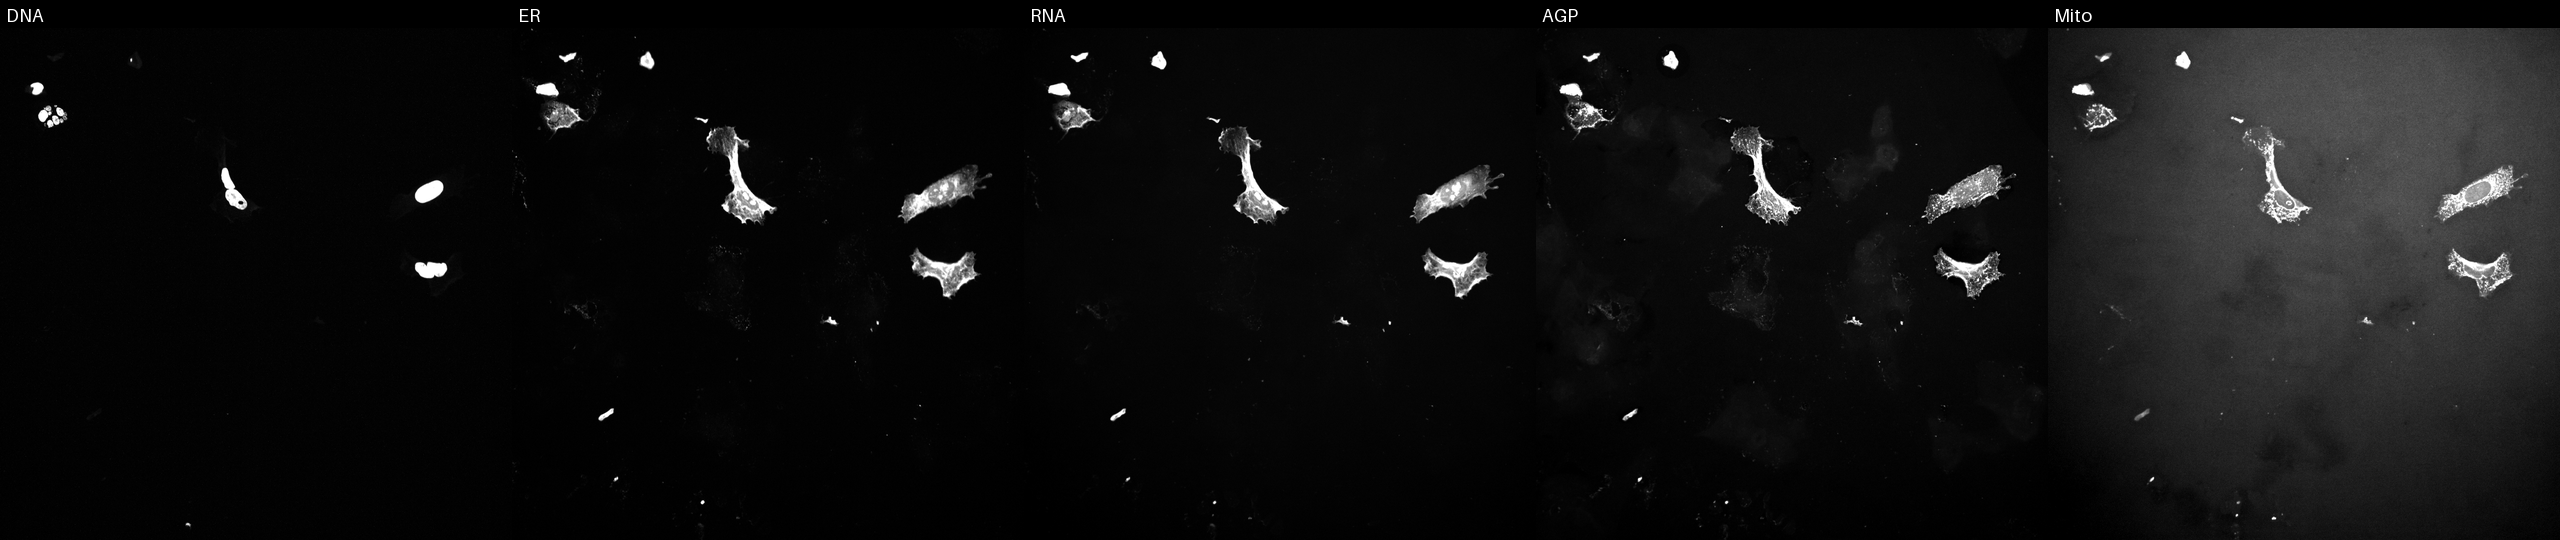
Channels (left→right): DNA, ER, RNA, AGP, and Mito. U2OS osteosarcoma cells perturbed with a small-molecule compound (InChIKey MTJHLONVHHPNSI-UHFFFAOYSA-N) [SMILES: CCCC(N=c1[nH]c(-c2ccc(NC(=O)NCC)c(OC)c2)ncc1C)c1cccnc1] (JUMP id JCP2022_056401). Cell Painting assay, JUMP-CP dataset.